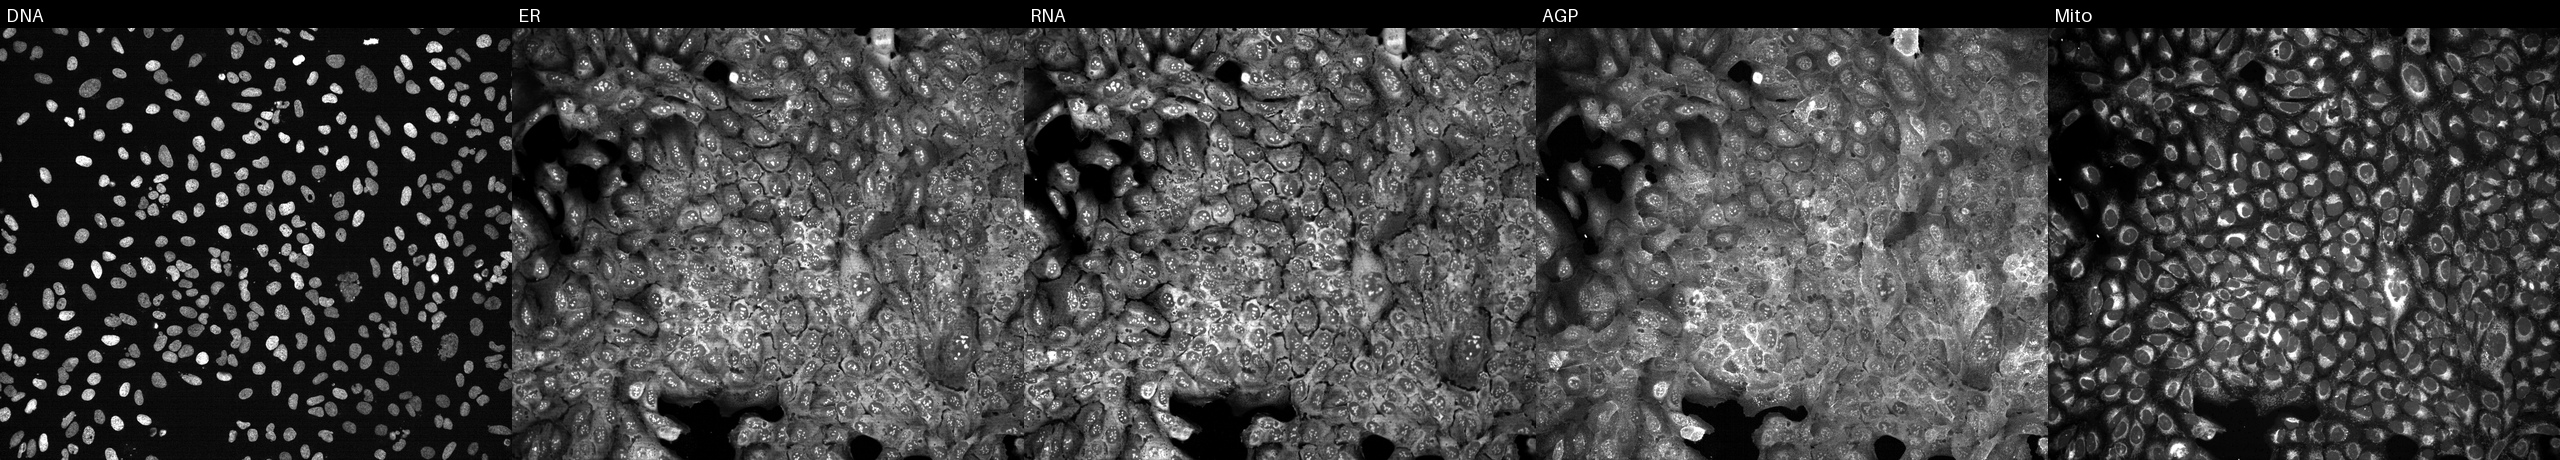
JUMP Cell Painting — CRISPR plate. U2OS cells following CRISPR knockout of S100A3. The five panels, left to right, show DNA, ER, RNA, AGP, and Mito. Source 13, plate CP-CC9-R4-04, well K19.